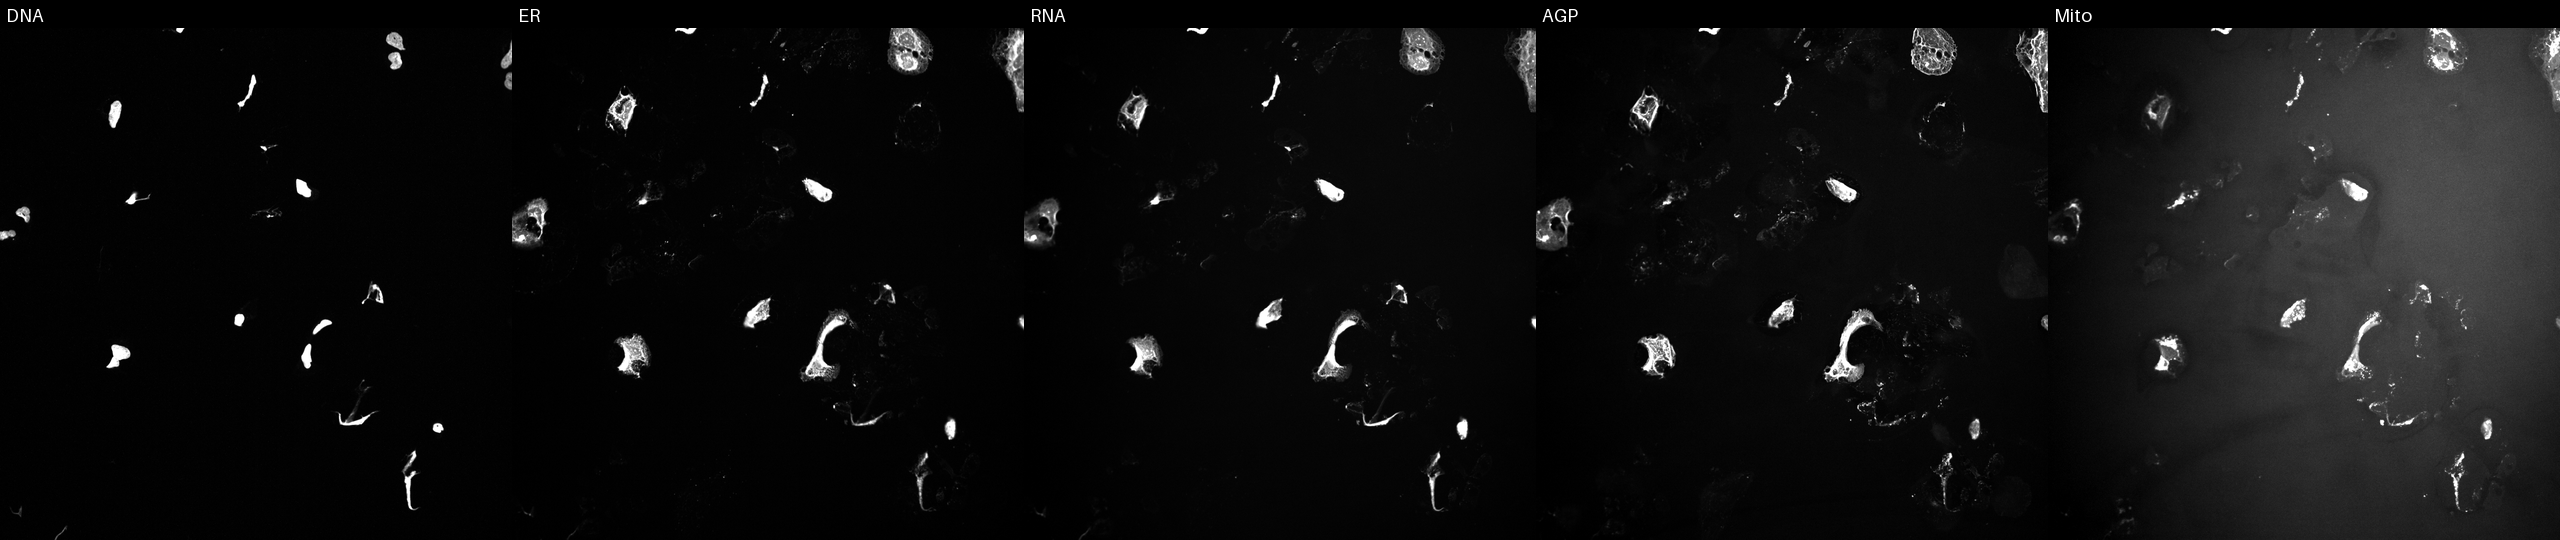
Five-channel Cell Painting image of U2OS cells treated with a small-molecule compound (InChIKey RVAQIUULWULRNW-UHFFFAOYSA-N) (JUMP id JCP2022_080920). Panels show, left to right, DNA (nuclei); ER (endoplasmic reticulum); RNA (nucleoli and cytoplasmic RNA); AGP (actin cytoskeleton, Golgi, and plasma membrane); Mito (mitochondria).